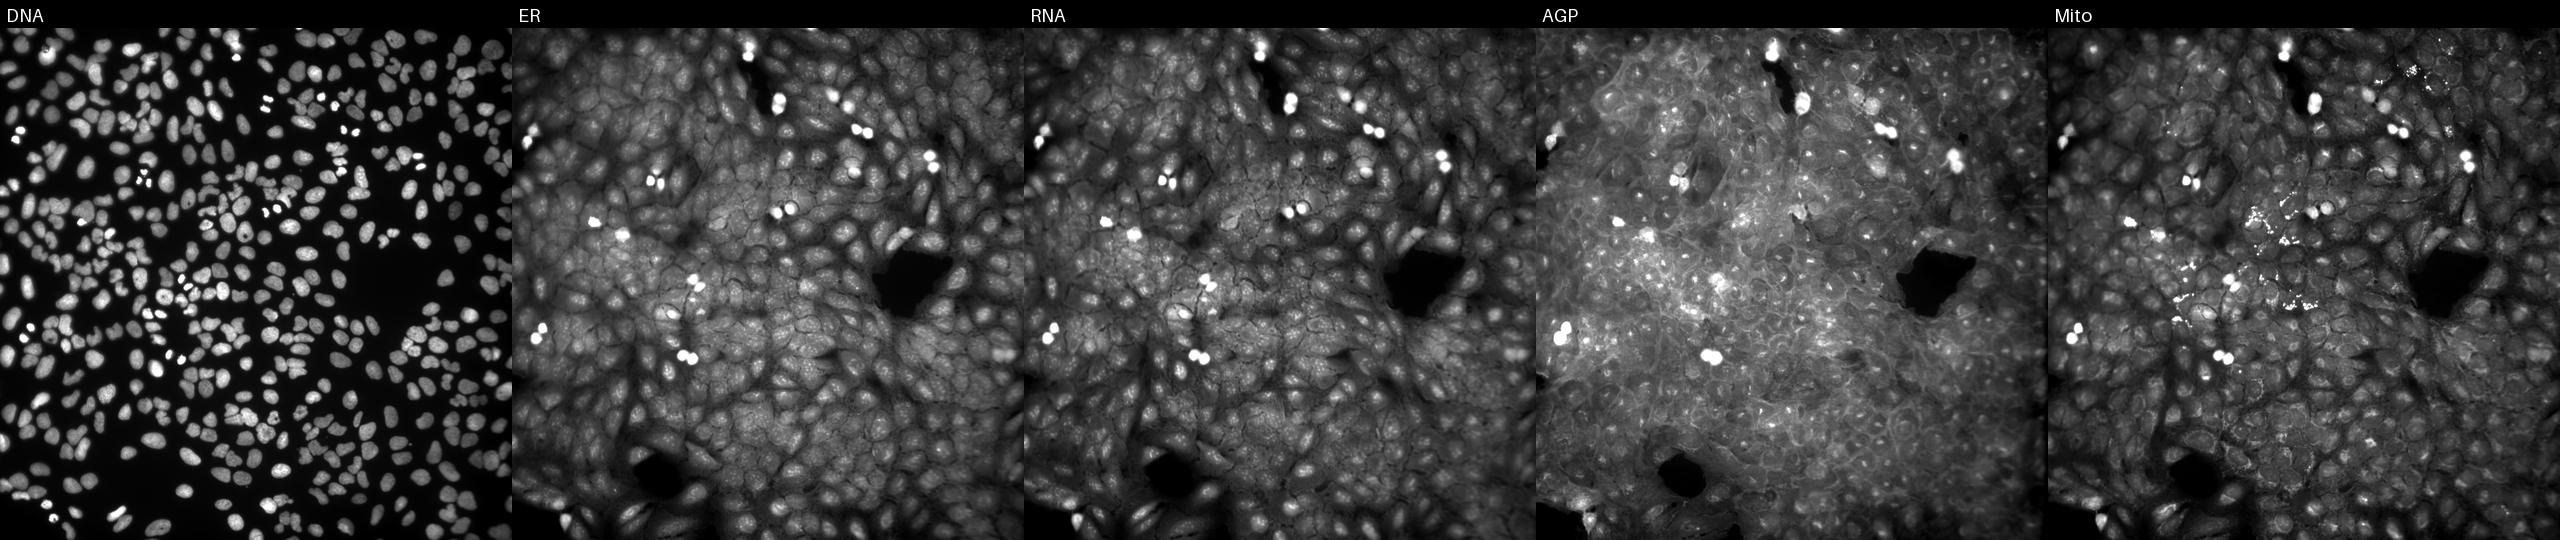
Panels show, left to right, DNA (nuclei); ER (endoplasmic reticulum); RNA (nucleoli and cytoplasmic RNA); AGP (actin cytoskeleton, Golgi, and plasma membrane); Mito (mitochondria). U2OS osteosarcoma cells treated with DMSO vehicle only (negative control). Cell Painting assay, JUMP-CP dataset. Source 9, plate GR00003382, well W47.